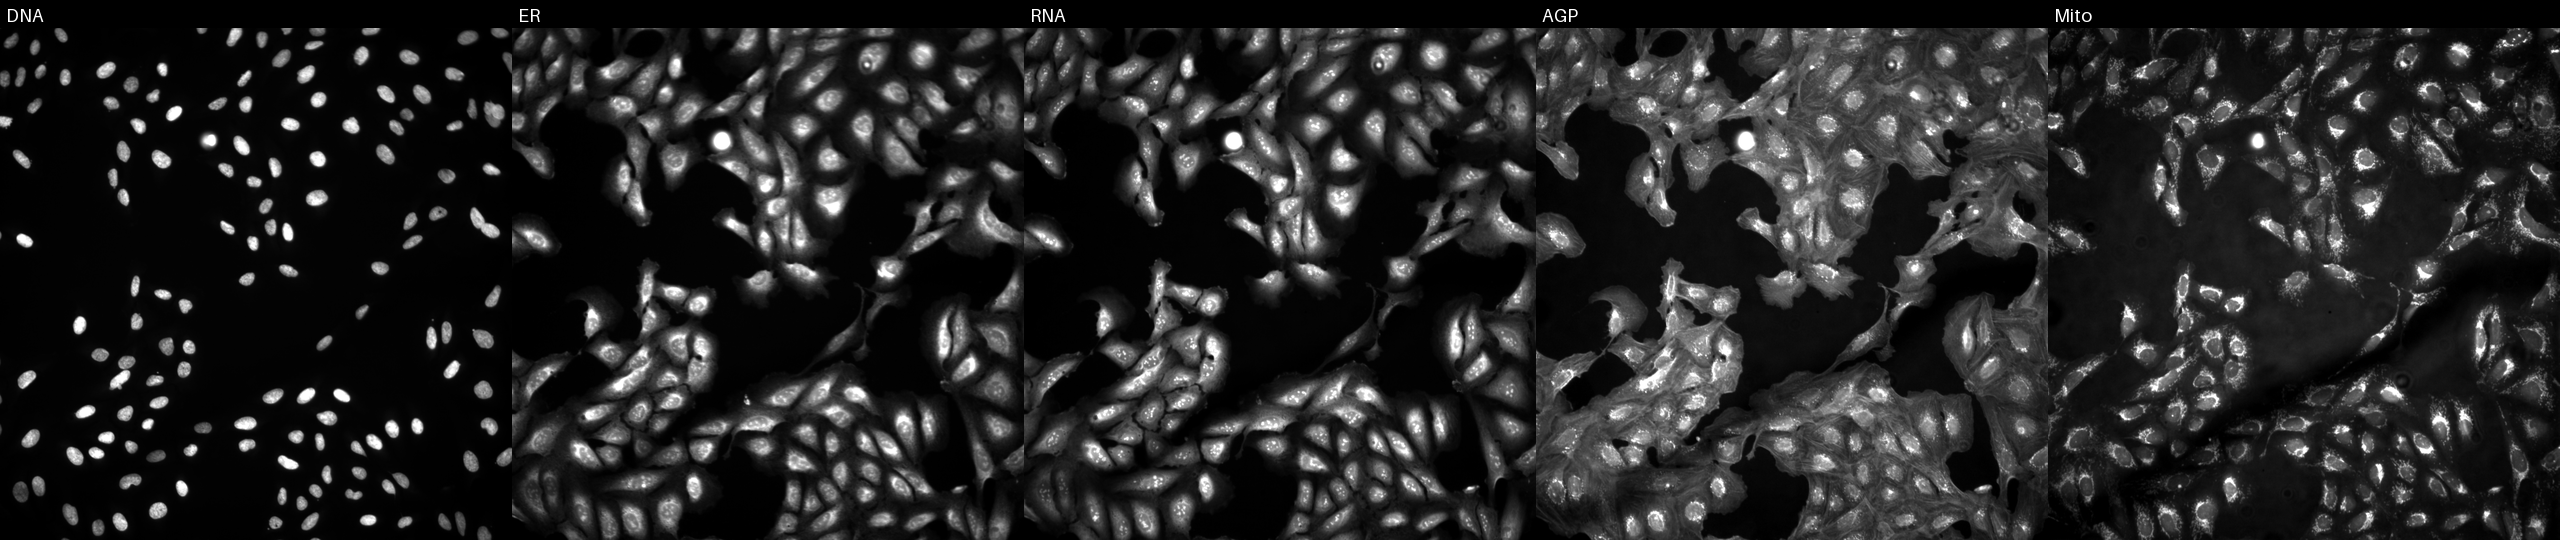
Panels show, left to right, DNA, ER, RNA, AGP, and Mito. U2OS osteosarcoma cells in an empty control well (no perturbation). Cell Painting assay, JUMP-CP dataset. Source 4, plate BR00124793, well B24.